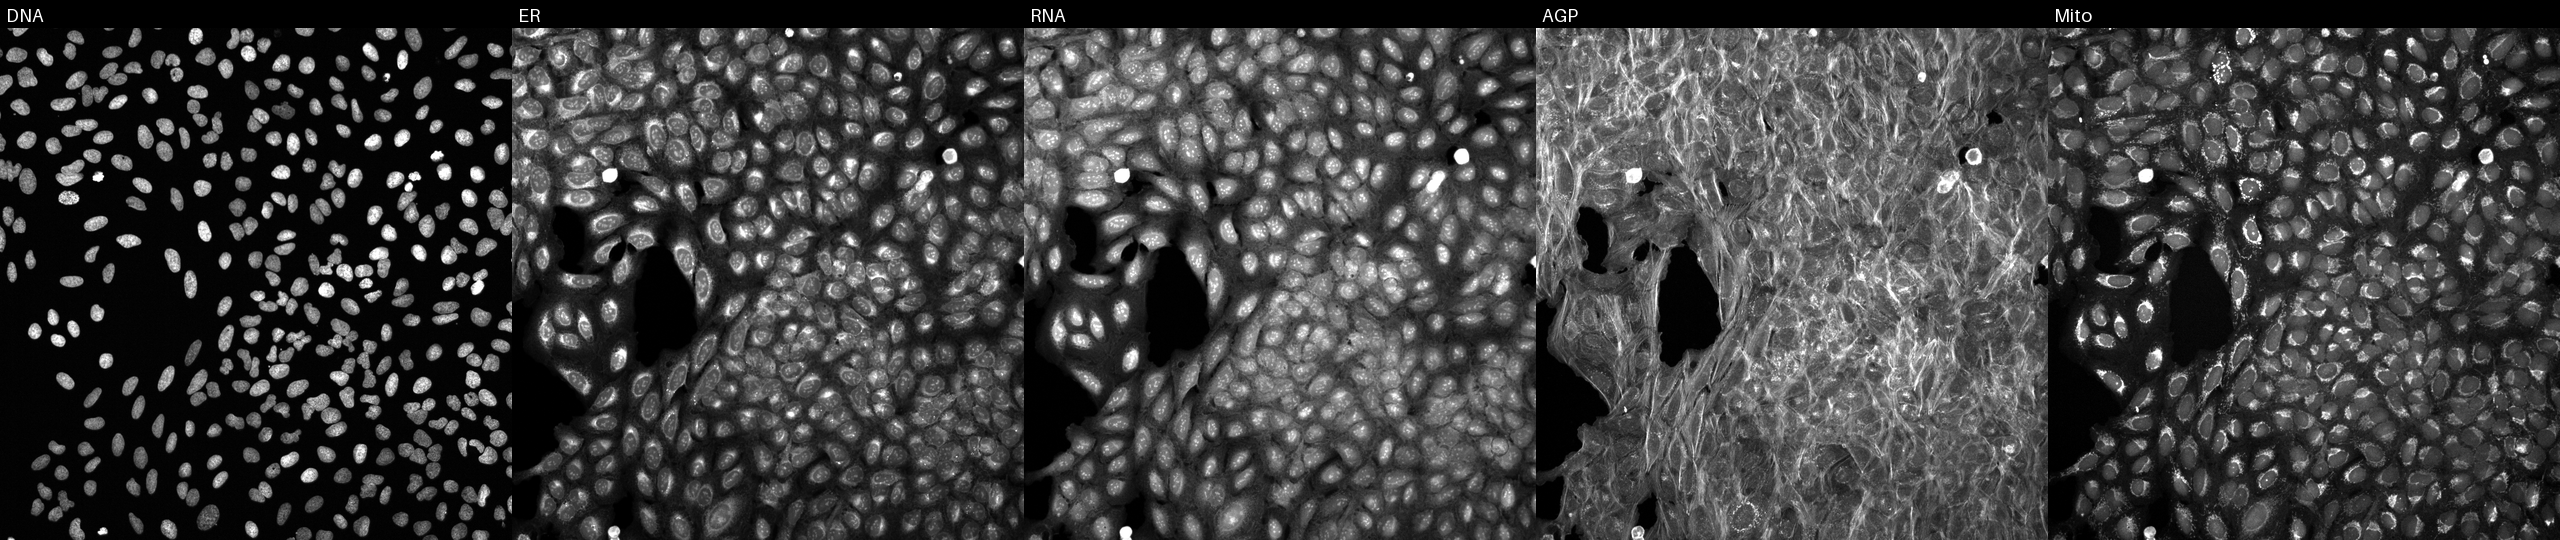
From left to right: Hoechst 33342, concanavalin A, SYTO 14, phalloidin and WGA, MitoTracker. U2OS osteosarcoma cells exposed to a small-molecule compound (InChIKey IFIUFCJFLGCQPH-UHFFFAOYSA-N). Cell Painting assay, JUMP-CP dataset.